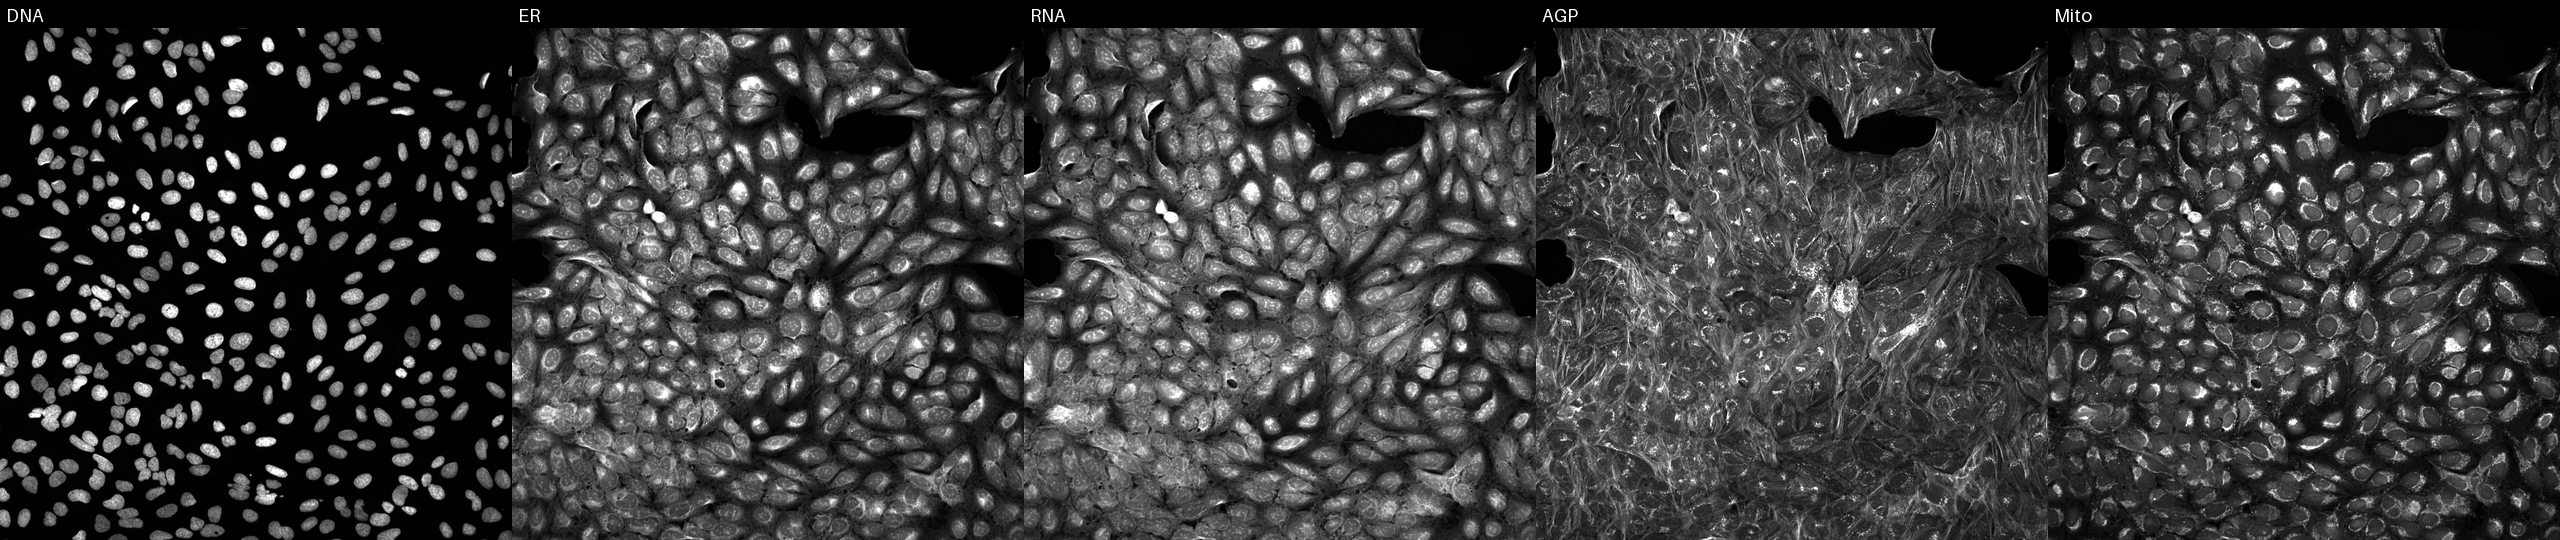
Panels show, left to right, Hoechst 33342, concanavalin A, SYTO 14, phalloidin and WGA, MitoTracker. U2OS osteosarcoma cells treated with a small-molecule compound (InChIKey YMDXSGBNCBQYGC-UHFFFAOYSA-N) [SMILES: CCOC(=O)C1=C(COCCN)N=C(C)C(C(=O)OC)C1c1ccccc1Cl]. Cell Painting assay, JUMP-CP dataset. Source 5, plate ACPJUM012, well C24.